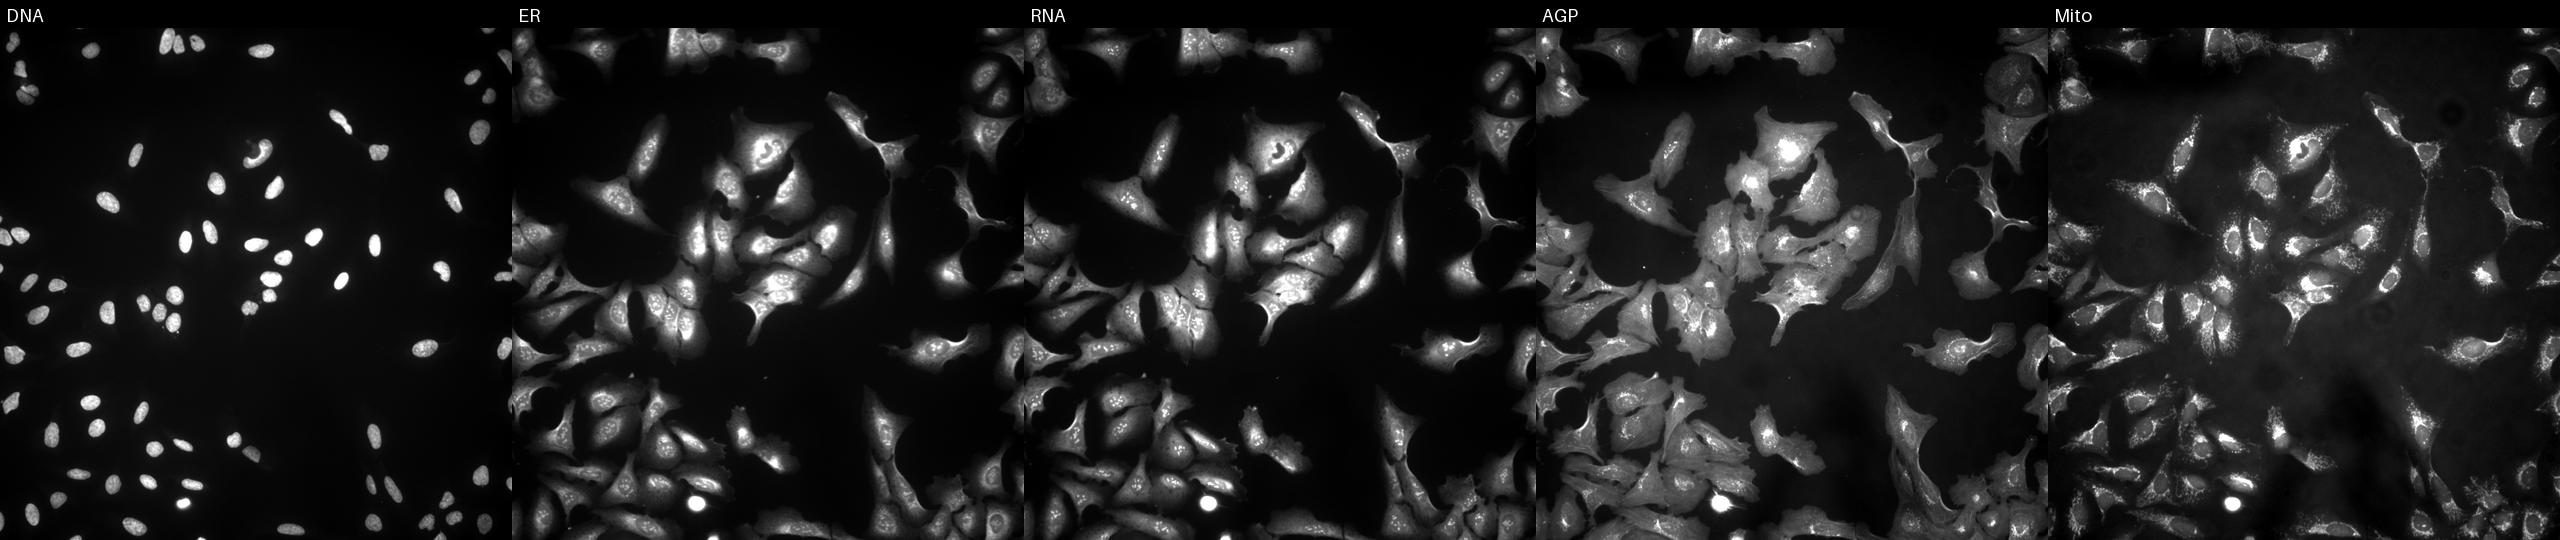
JUMP Cell Painting — ORF plate. U2OS cells overexpressing CUL1 via ORF transduction. From left to right: DNA (nuclei); ER (endoplasmic reticulum); RNA (nucleoli and cytoplasmic RNA); AGP (actin cytoskeleton, Golgi, and plasma membrane); Mito (mitochondria).